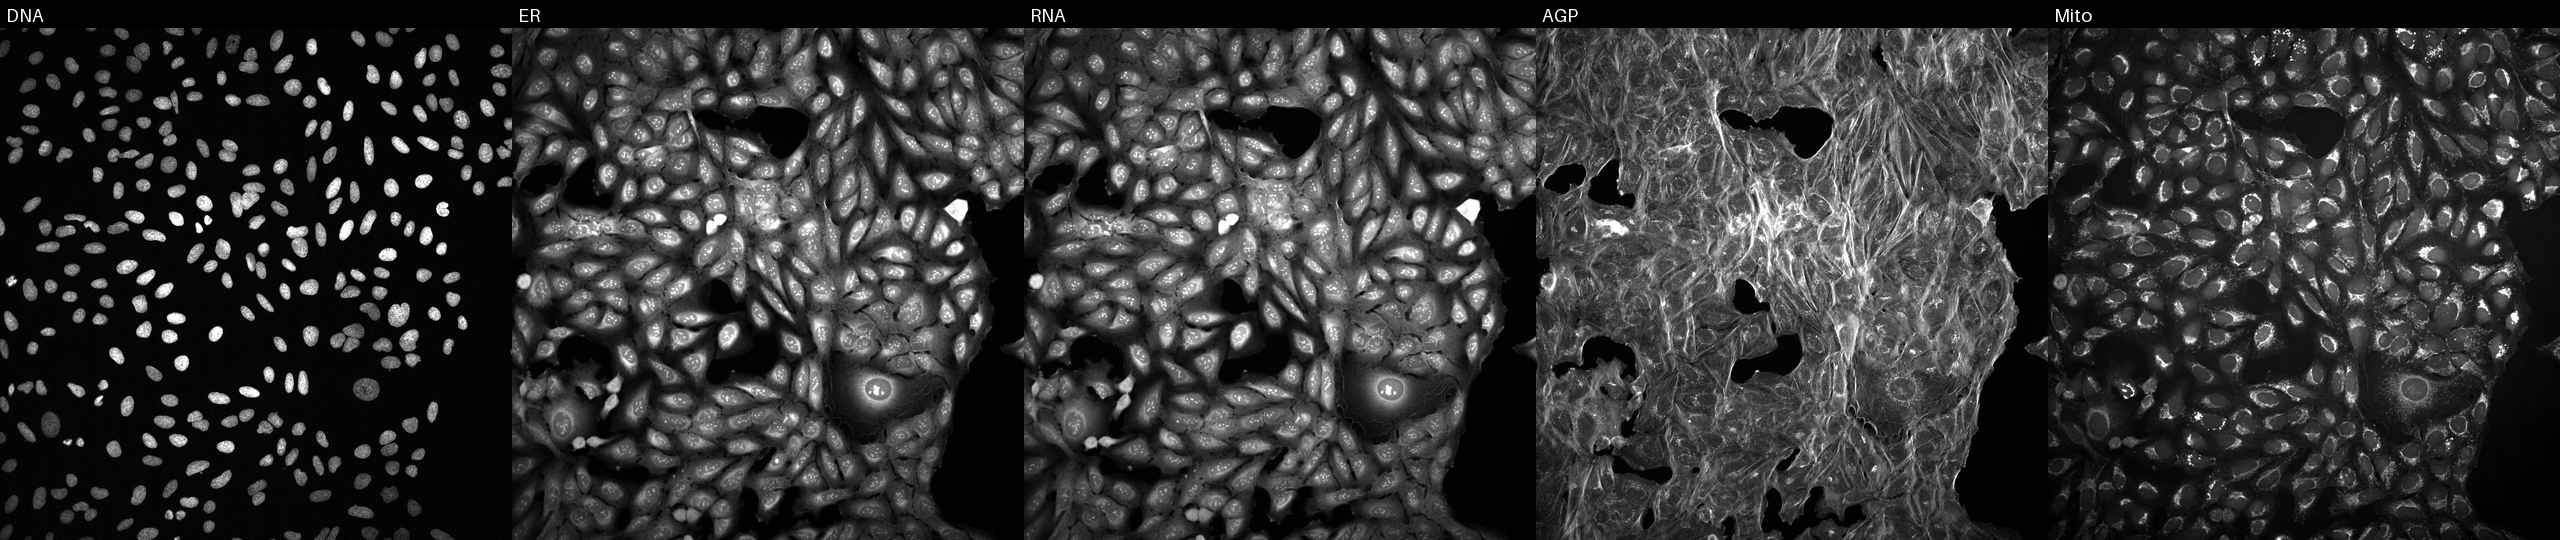
From left to right: DNA, ER, RNA, AGP, and Mito. U2OS osteosarcoma cells treated with a small-molecule compound (InChIKey JSSLKQGERKWCDI-UHFFFAOYSA-N) [SMILES: c1cncc(CN=c2cn[nH]c3ccccc23)c1] (JUMP id JCP2022_041916). Cell Painting assay, JUMP-CP dataset.